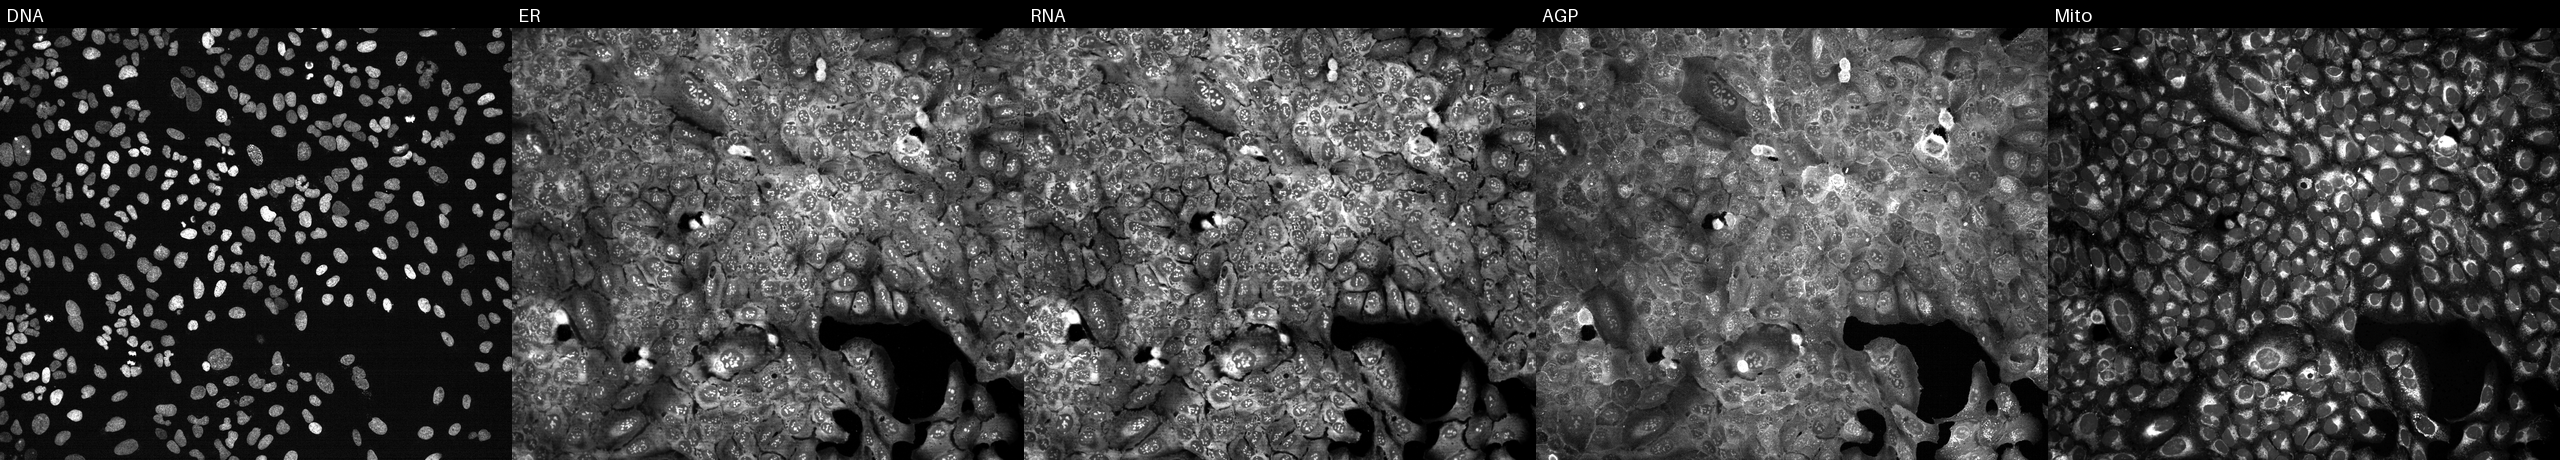
The five panels, left to right, show Hoechst 33342, concanavalin A, SYTO 14, phalloidin and WGA, MitoTracker. U2OS osteosarcoma cells following CRISPR knockout of GABARAP (JUMP id JCP2022_802545). Cell Painting assay, JUMP-CP dataset. Source 13, plate CP-CC9-R4-04, well F19.